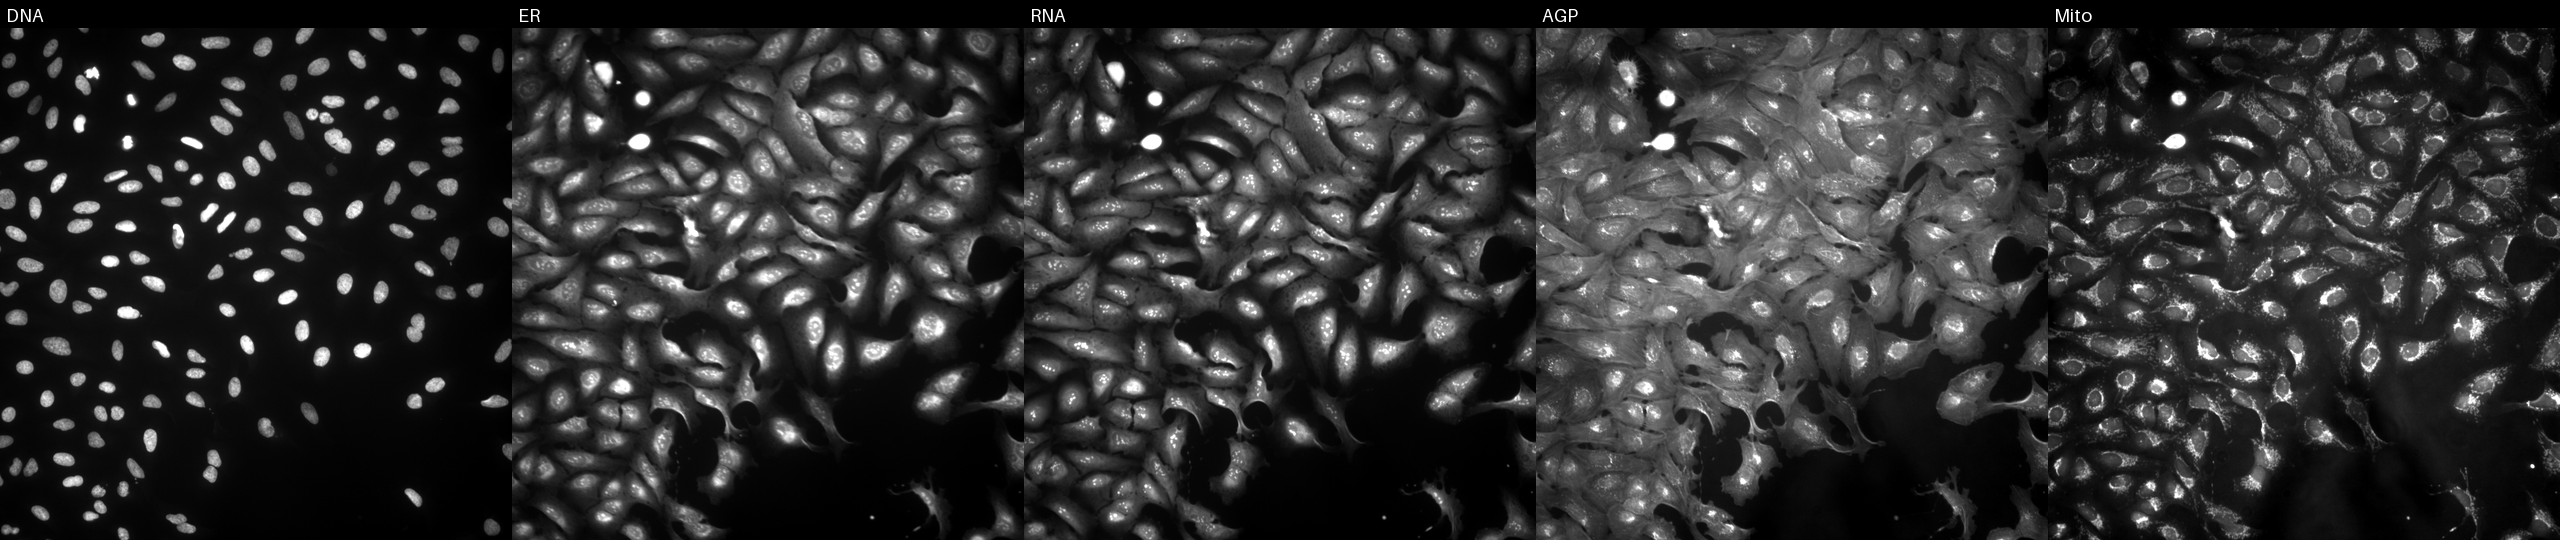
This image strip shows the five Cell Painting channels for a single field of U2OS cells in an empty control well (no perturbation) (JUMP id JCP2022_999999). Channels (left→right): Hoechst 33342, concanavalin A, SYTO 14, phalloidin and WGA, MitoTracker. Source 4, plate BR00123506, well B01.